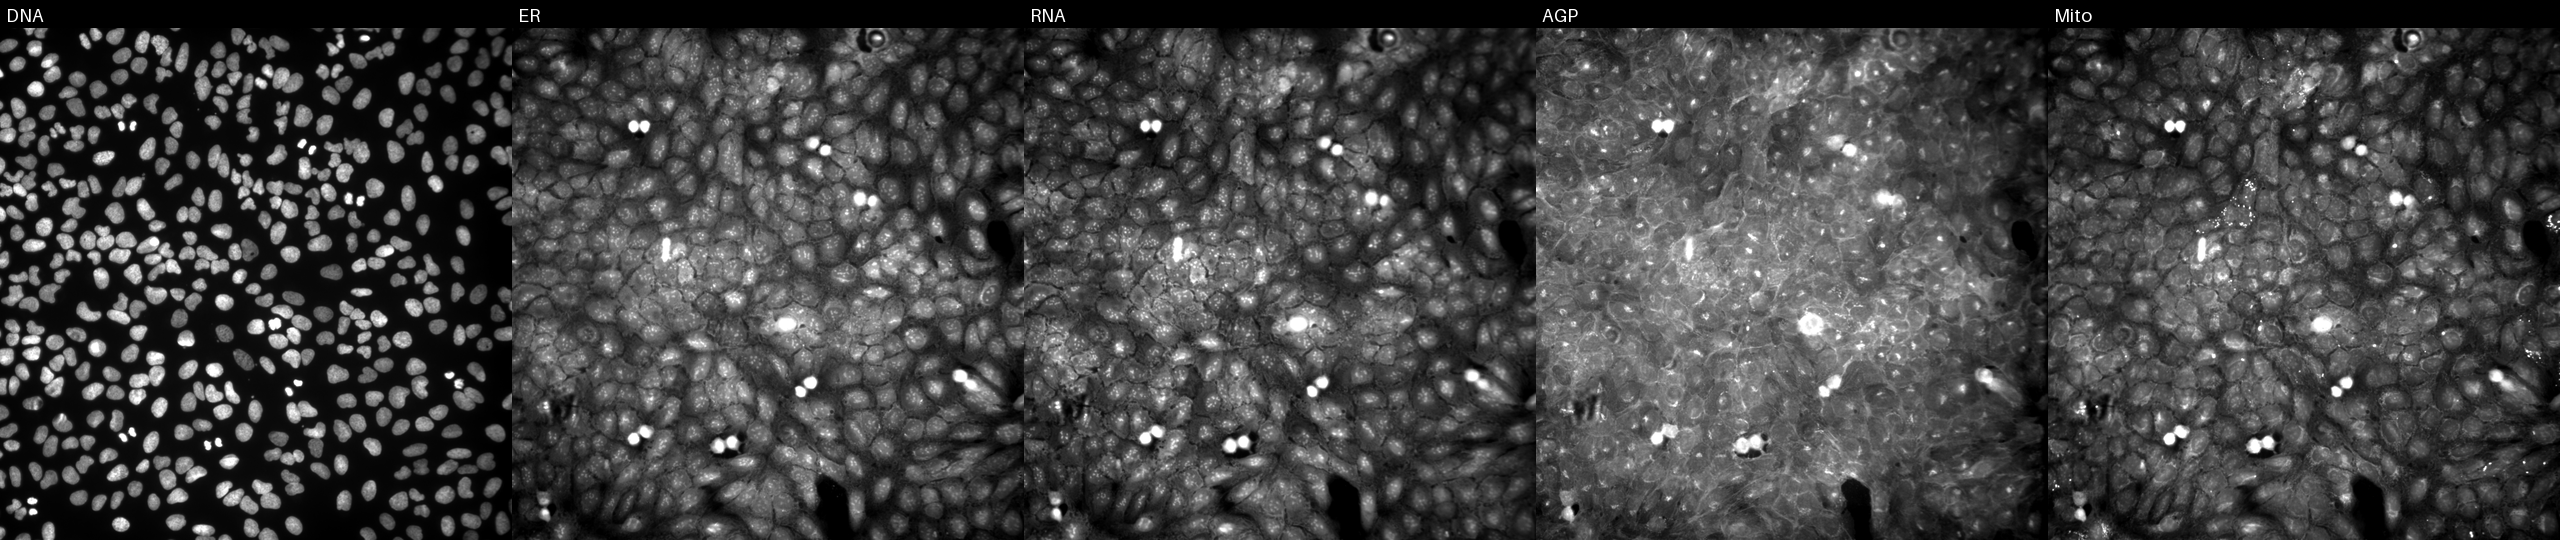
Channels (left→right): Hoechst 33342, concanavalin A, SYTO 14, phalloidin and WGA, MitoTracker. U2OS osteosarcoma cells treated with aloxistatin (positive-control compound) (JUMP id JCP2022_085227). Cell Painting assay, JUMP-CP dataset.